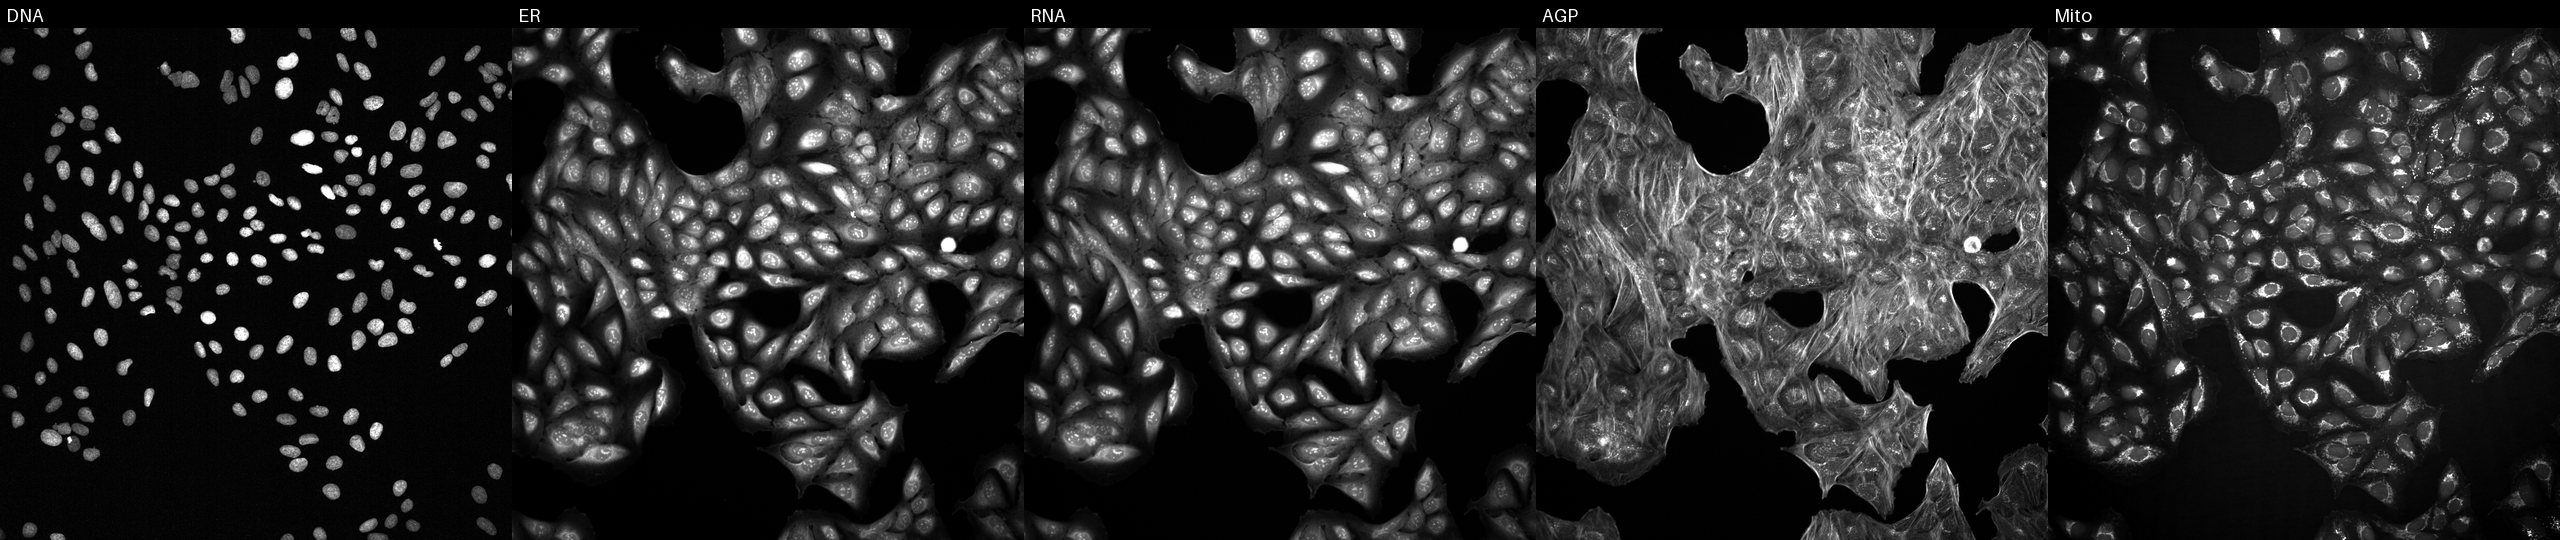
High-content fluorescence microscopy (Cell Painting). Cell line: U2OS. Perturbation: exposed to a small-molecule compound (InChIKey ZOTROWSASXESEG-UHFFFAOYSA-N) (JUMP id JCP2022_114700). Channels (left→right): DNA, ER, RNA, AGP, and Mito.